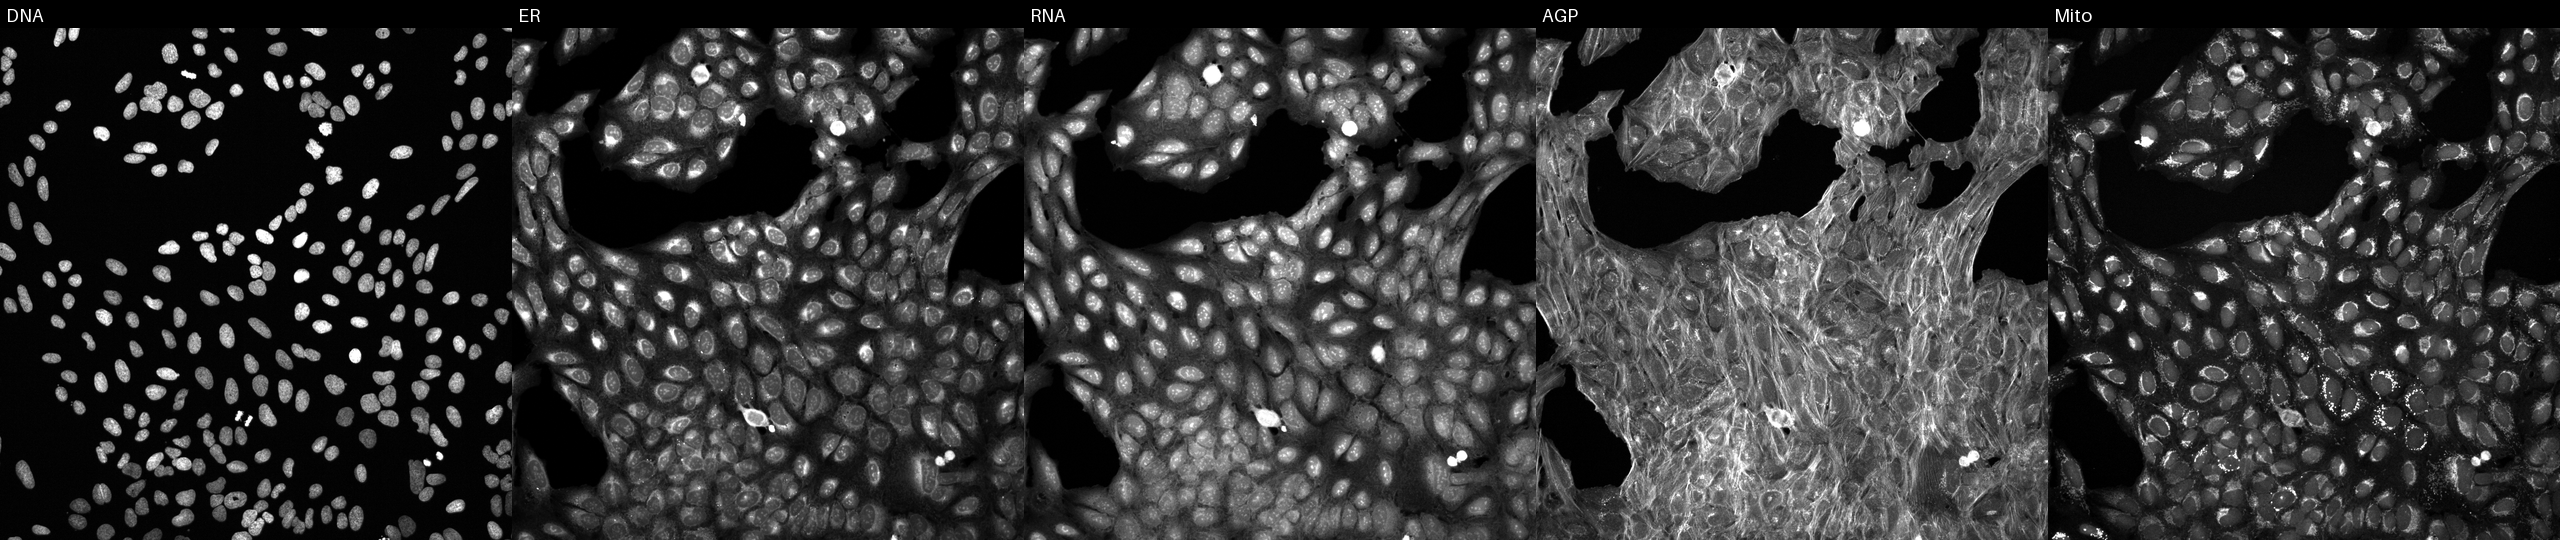
JUMP Cell Painting — TARGET2 plate. U2OS cells treated with a small-molecule compound (InChIKey PZBPKYOVPCNPJY-UHFFFAOYSA-N). The five panels, left to right, show DNA, ER, RNA, AGP, and Mito.